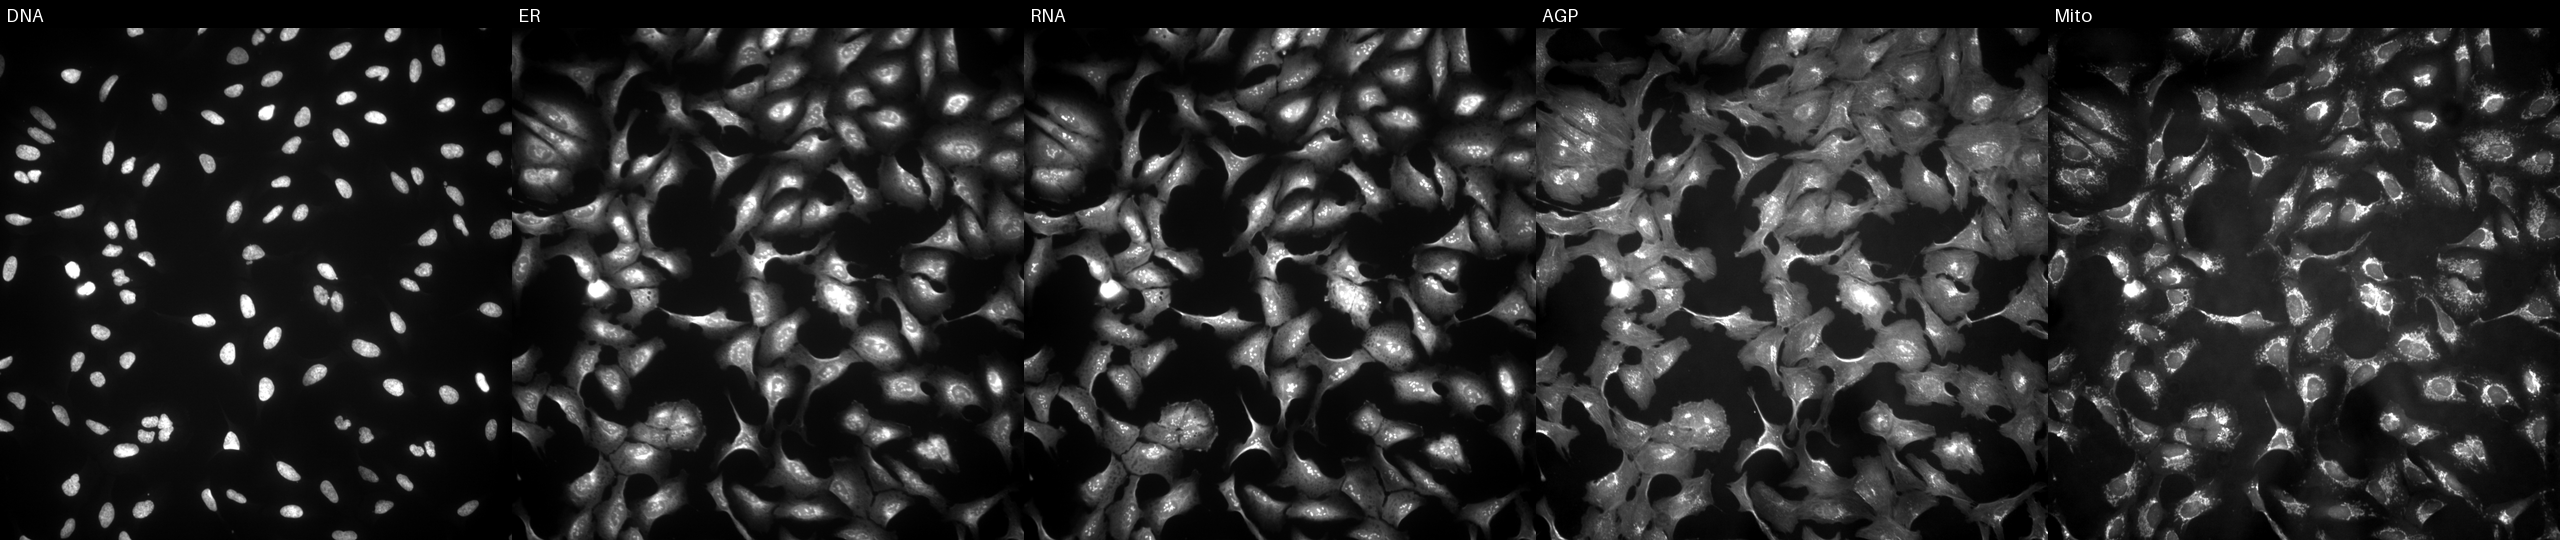
Panels show, left to right, Hoechst 33342, concanavalin A, SYTO 14, phalloidin and WGA, MitoTracker. U2OS osteosarcoma cells transduced with an ORF construct for TRMT44. Cell Painting assay, JUMP-CP dataset. Source 4, plate BR00123506, well D08.